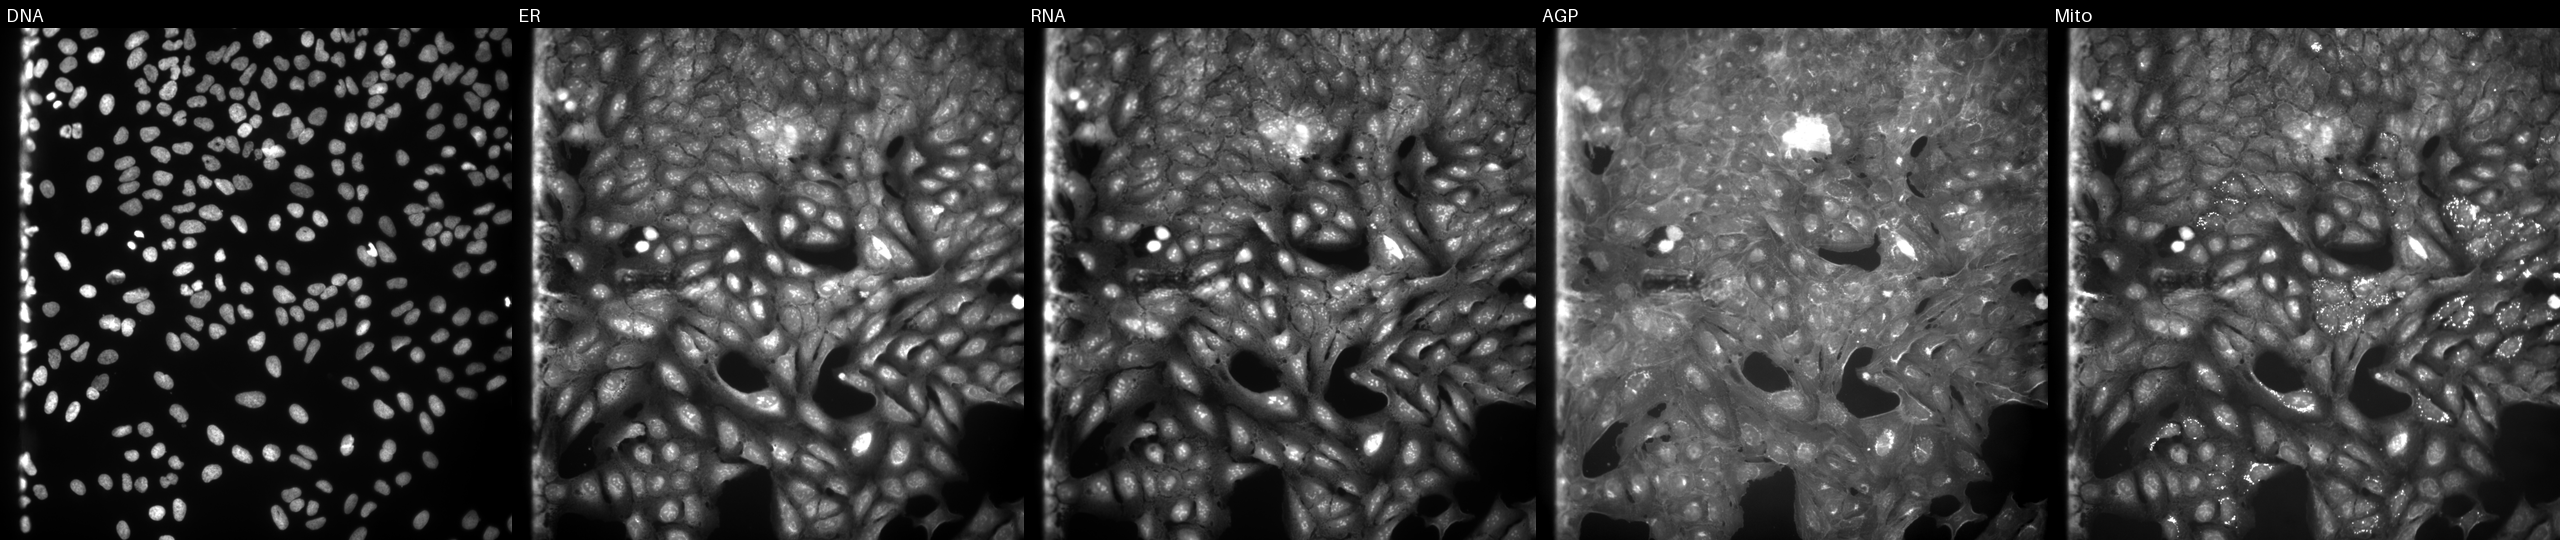
High-content fluorescence microscopy (Cell Painting). Cell line: U2OS. Perturbation: exposed to a small-molecule compound (JUMP id JCP2022_090250). Panels show, left to right, Hoechst 33342, concanavalin A, SYTO 14, phalloidin and WGA, MitoTracker. Source 9, plate GR00003381, well E08.